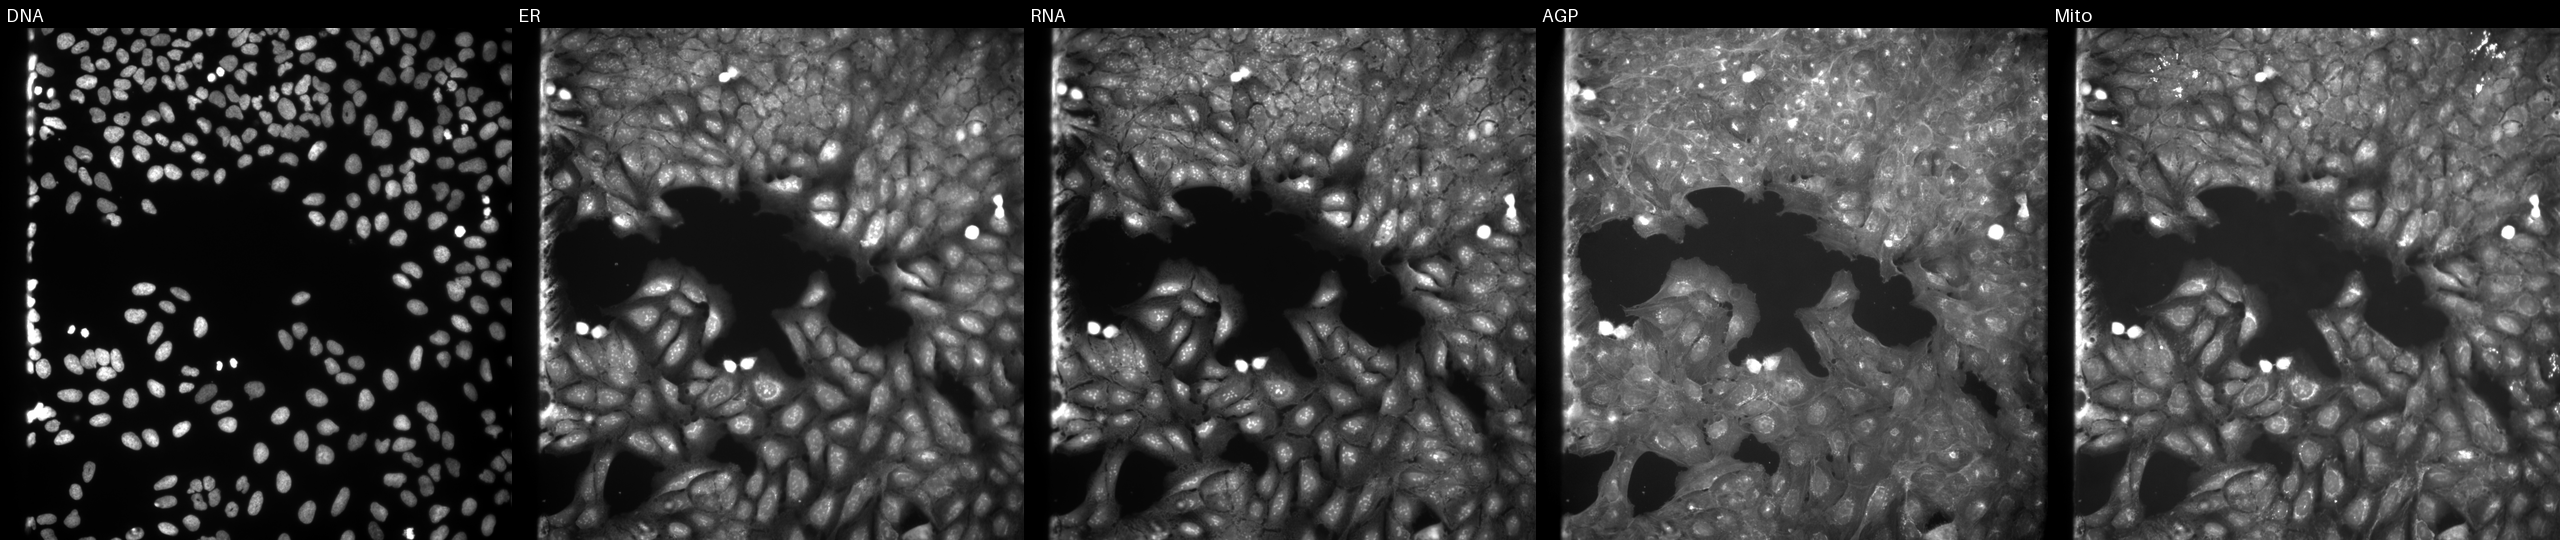
Five-channel Cell Painting image of U2OS cells exposed to a small-molecule compound (InChIKey XQKMPHXYQPKYKC-UHFFFAOYSA-N). From left to right: Hoechst 33342, concanavalin A, SYTO 14, phalloidin and WGA, MitoTracker. Source 9, plate GR00003382, well I08.